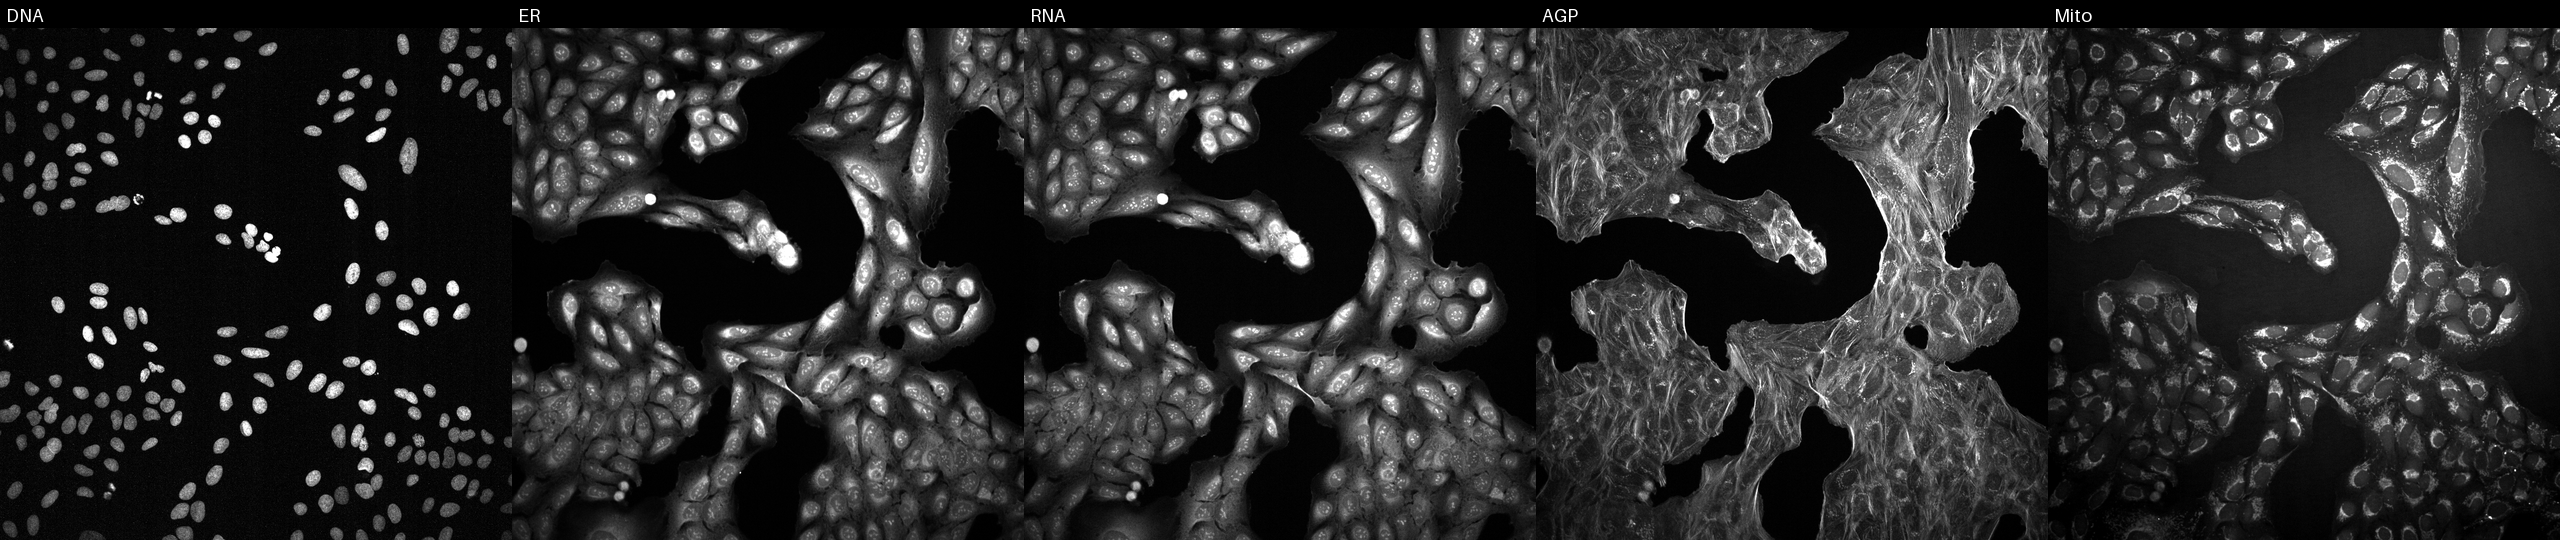
U2OS cells, Cell Painting assay, exposed to a small-molecule compound (InChIKey AGNWVEJTZJIJIM-UHFFFAOYSA-N) (JUMP id JCP2022_001275). Panels show, left to right, Hoechst 33342, concanavalin A, SYTO 14, phalloidin and WGA, MitoTracker. Each panel is percentile-stretched 16-bit fluorescence.